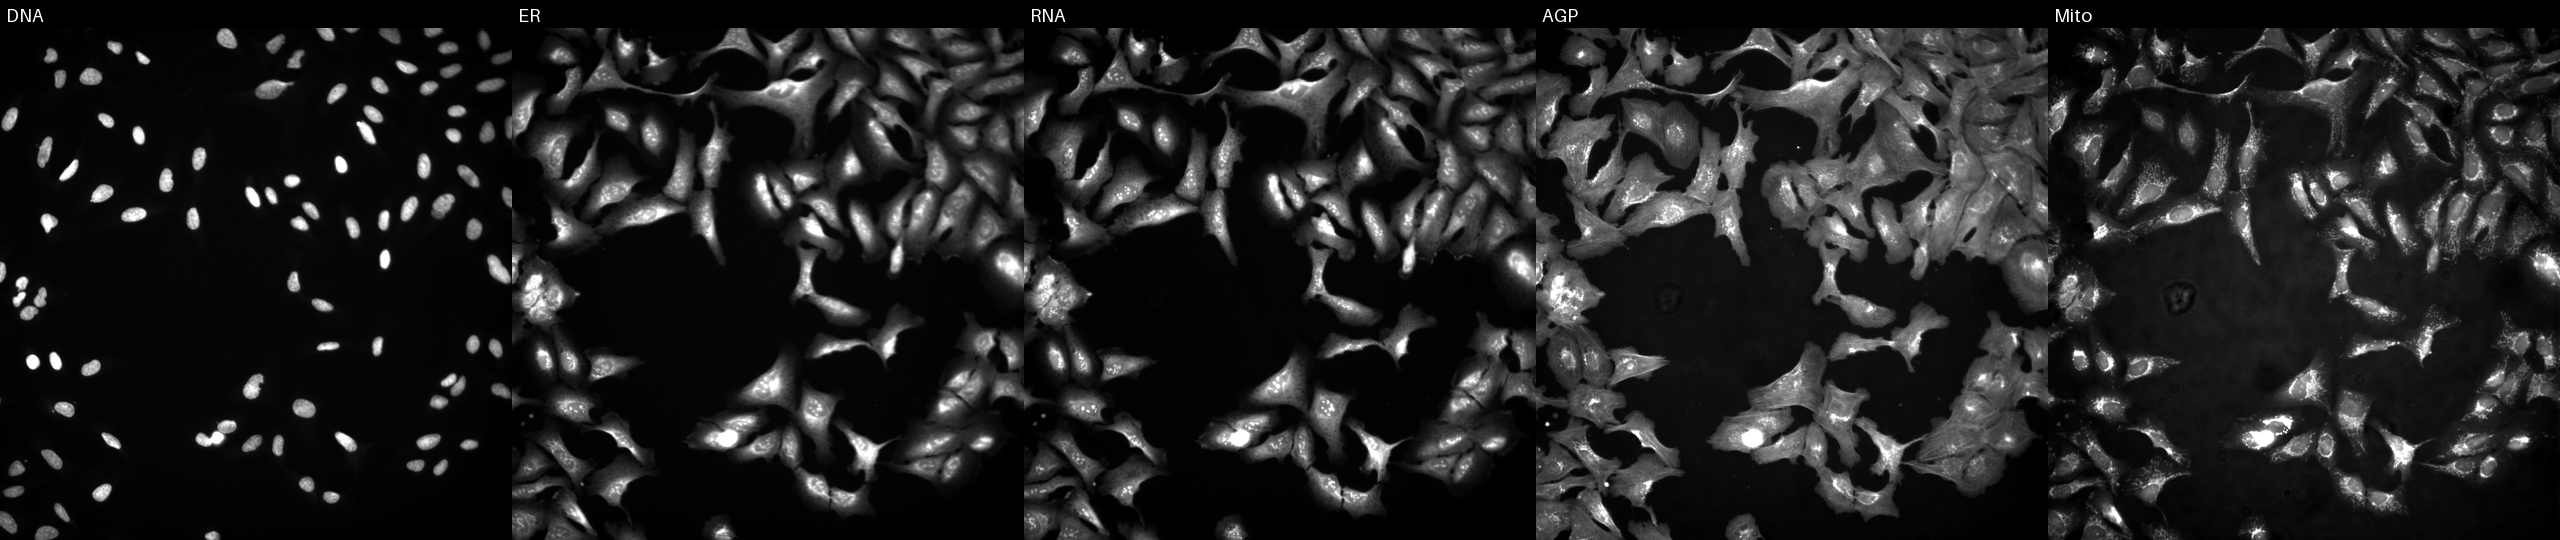
High-content fluorescence microscopy (Cell Painting). Cell line: U2OS. Perturbation: transduced with an ORF construct for PRKAB1 (JUMP id JCP2022_914138). From left to right: DNA, ER, RNA, AGP, and Mito. Source 4, plate BR00123945, well C19.